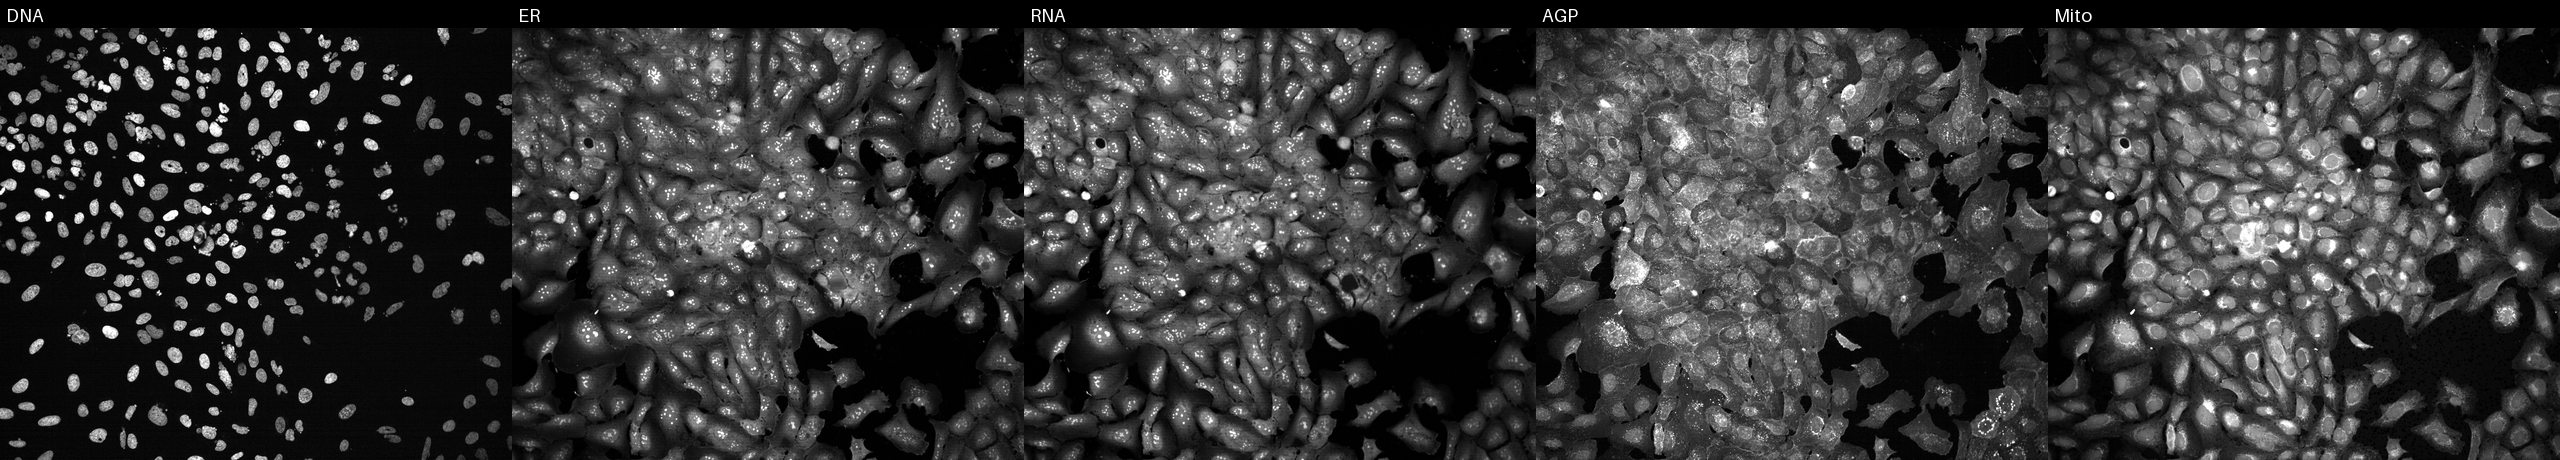
U2OS cells, Cell Painting assay, with BUB3 knocked out by CRISPR (JUMP id JCP2022_800952). From left to right: DNA (nuclei); ER (endoplasmic reticulum); RNA (nucleoli and cytoplasmic RNA); AGP (actin cytoskeleton, Golgi, and plasma membrane); Mito (mitochondria). Each panel is percentile-stretched 16-bit fluorescence.